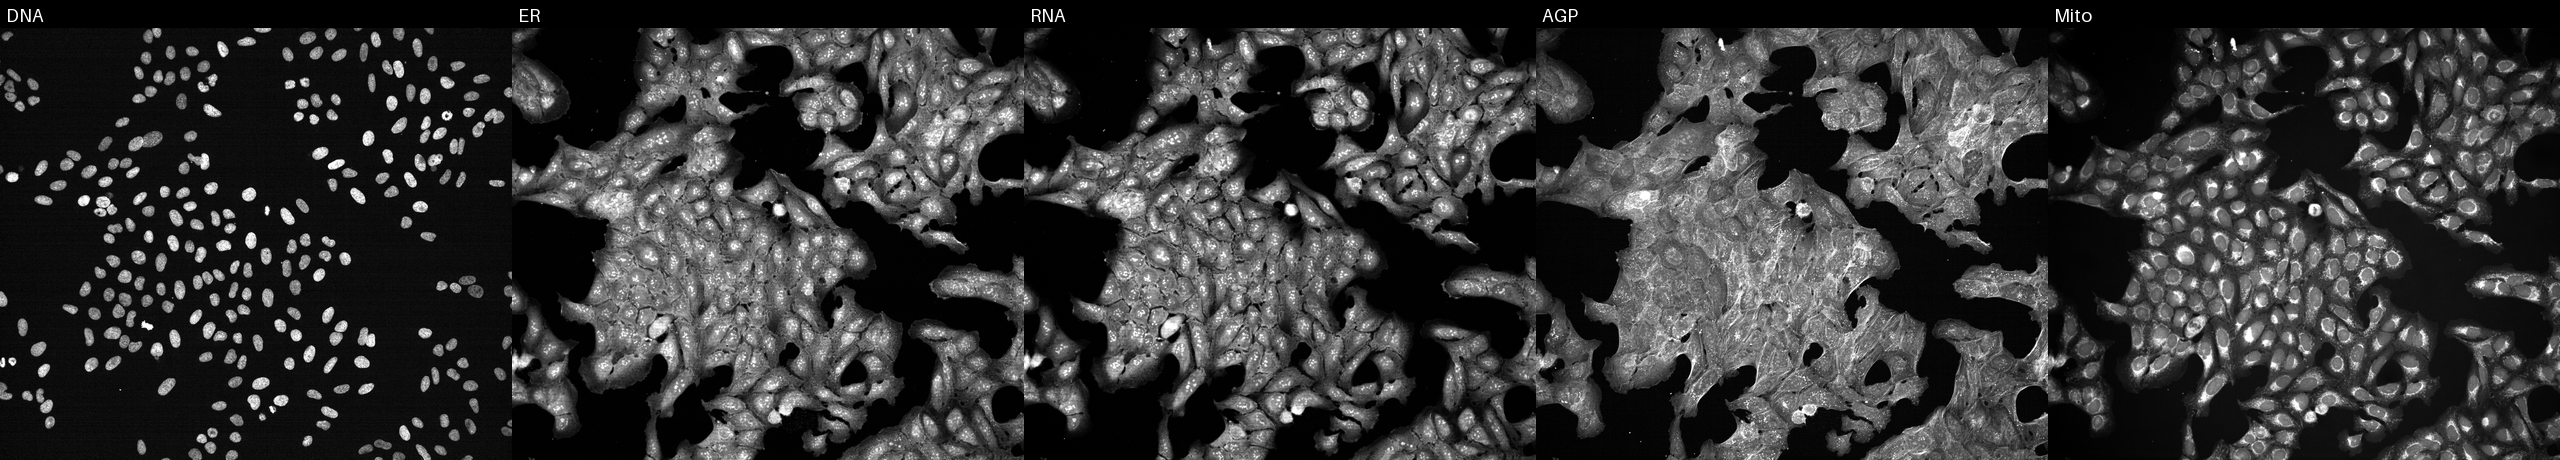
This image strip shows the five Cell Painting channels for a single field of U2OS cells perturbed with a small-molecule compound [SMILES: Cc1cccc(Oc2nc3c(C)cccn3c(=O)c2C=C(C#N)c2nc3ccccc3s2)c1]. From left to right: DNA (nuclei); ER (endoplasmic reticulum); RNA (nucleoli and cytoplasmic RNA); AGP (actin cytoskeleton, Golgi, and plasma membrane); Mito (mitochondria).